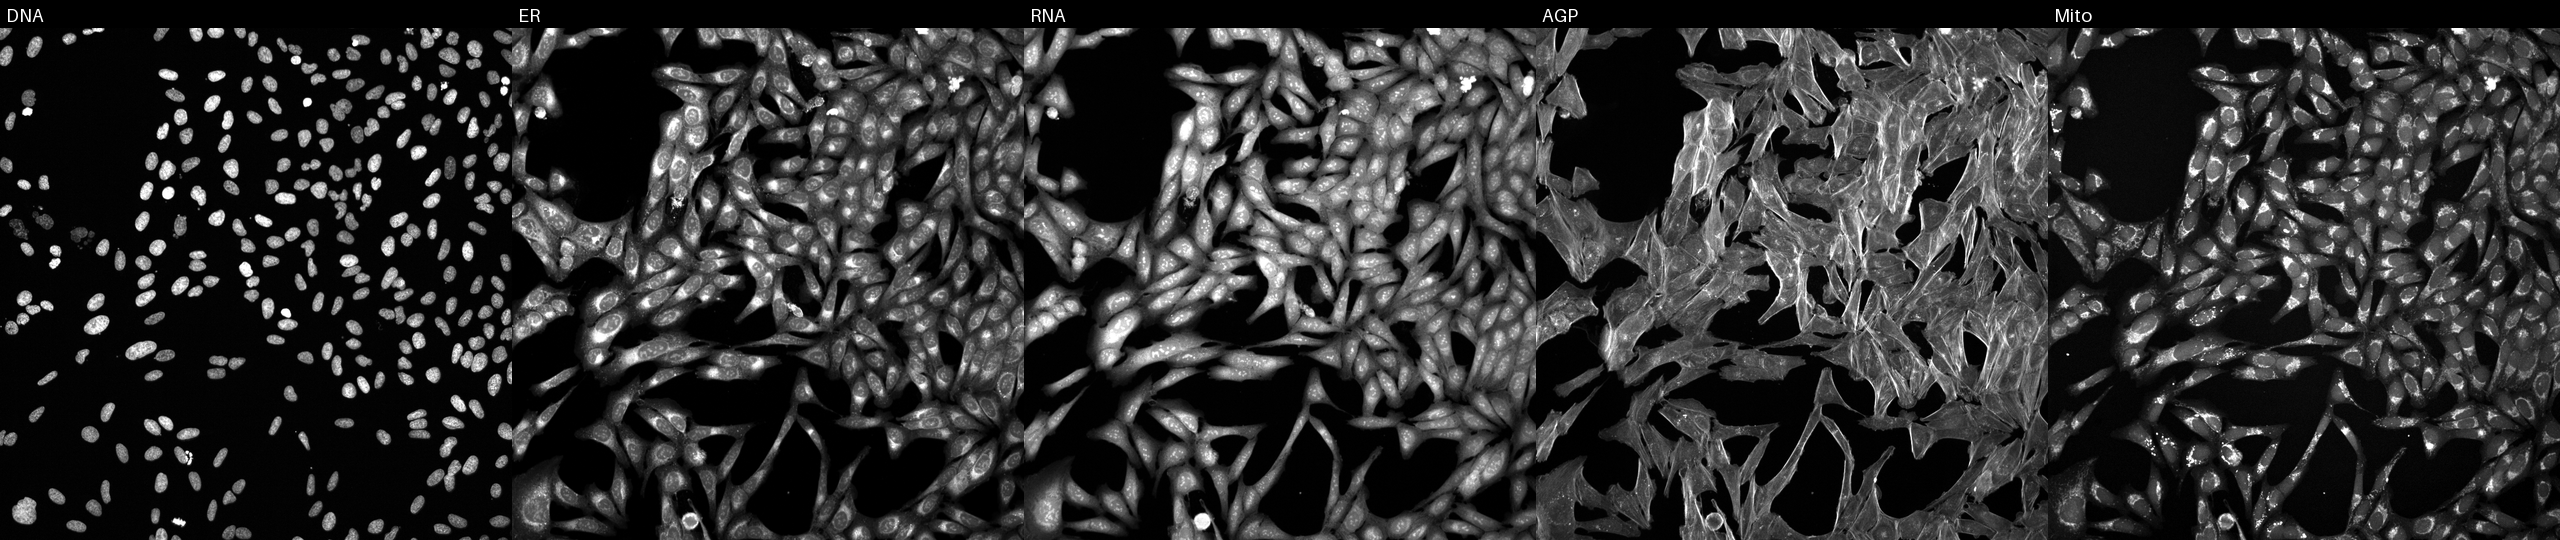
This image strip shows the five Cell Painting channels for a single field of U2OS cells perturbed with a small-molecule compound [SMILES: COc1cccc(-c2cc(C(=O)Nc3cnn(C45CC6CC(CC(C6)C4)C5)c3)on2)c1]. Channels (left→right): DNA, ER, RNA, AGP, and Mito.